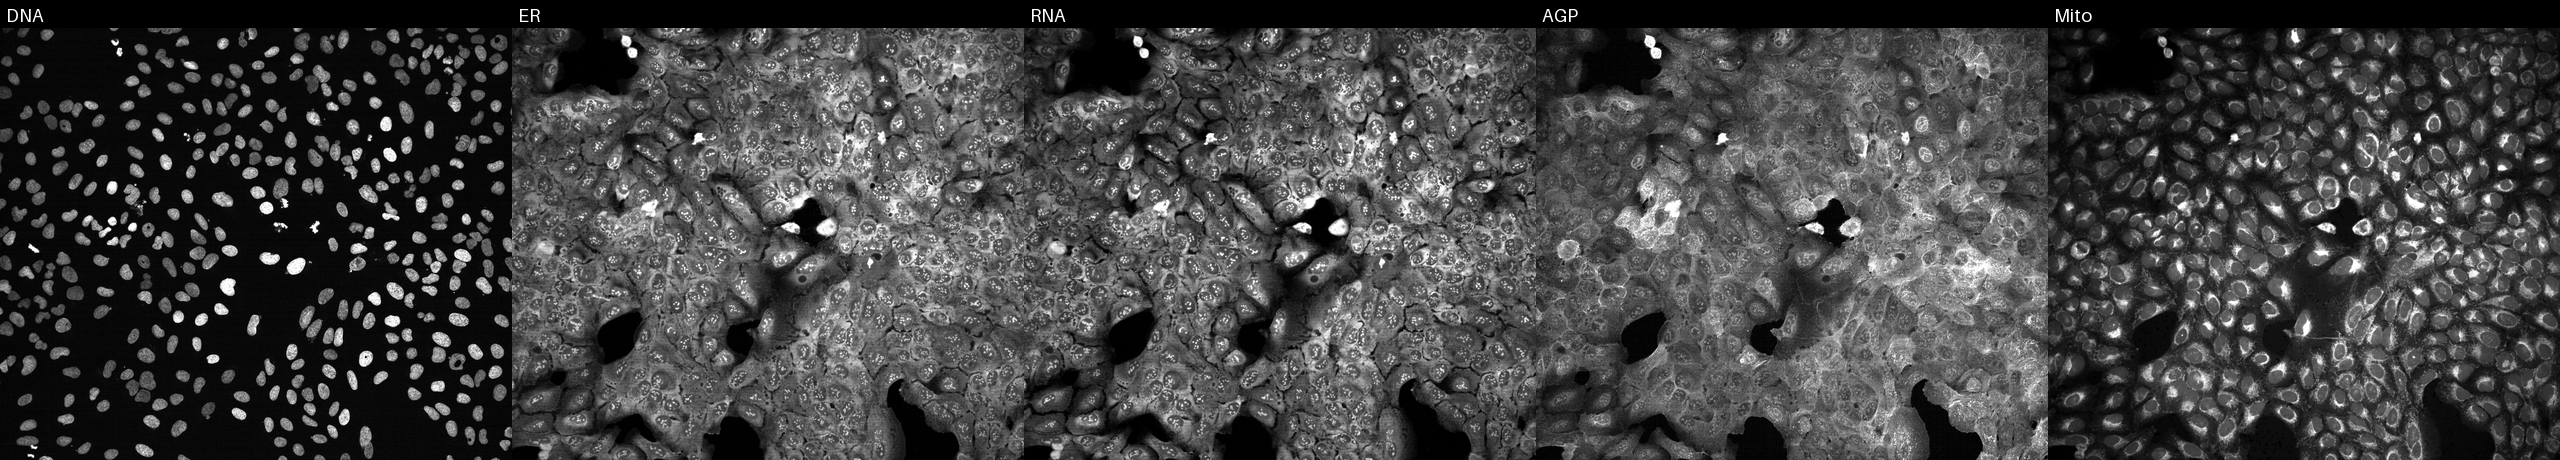
Five-channel Cell Painting image of U2OS cells following CRISPR knockout of MS4A8 (JUMP id JCP2022_804281). Channels (left→right): Hoechst 33342, concanavalin A, SYTO 14, phalloidin and WGA, MitoTracker. Source 13, plate CP-CC9-R2-02, well P21.